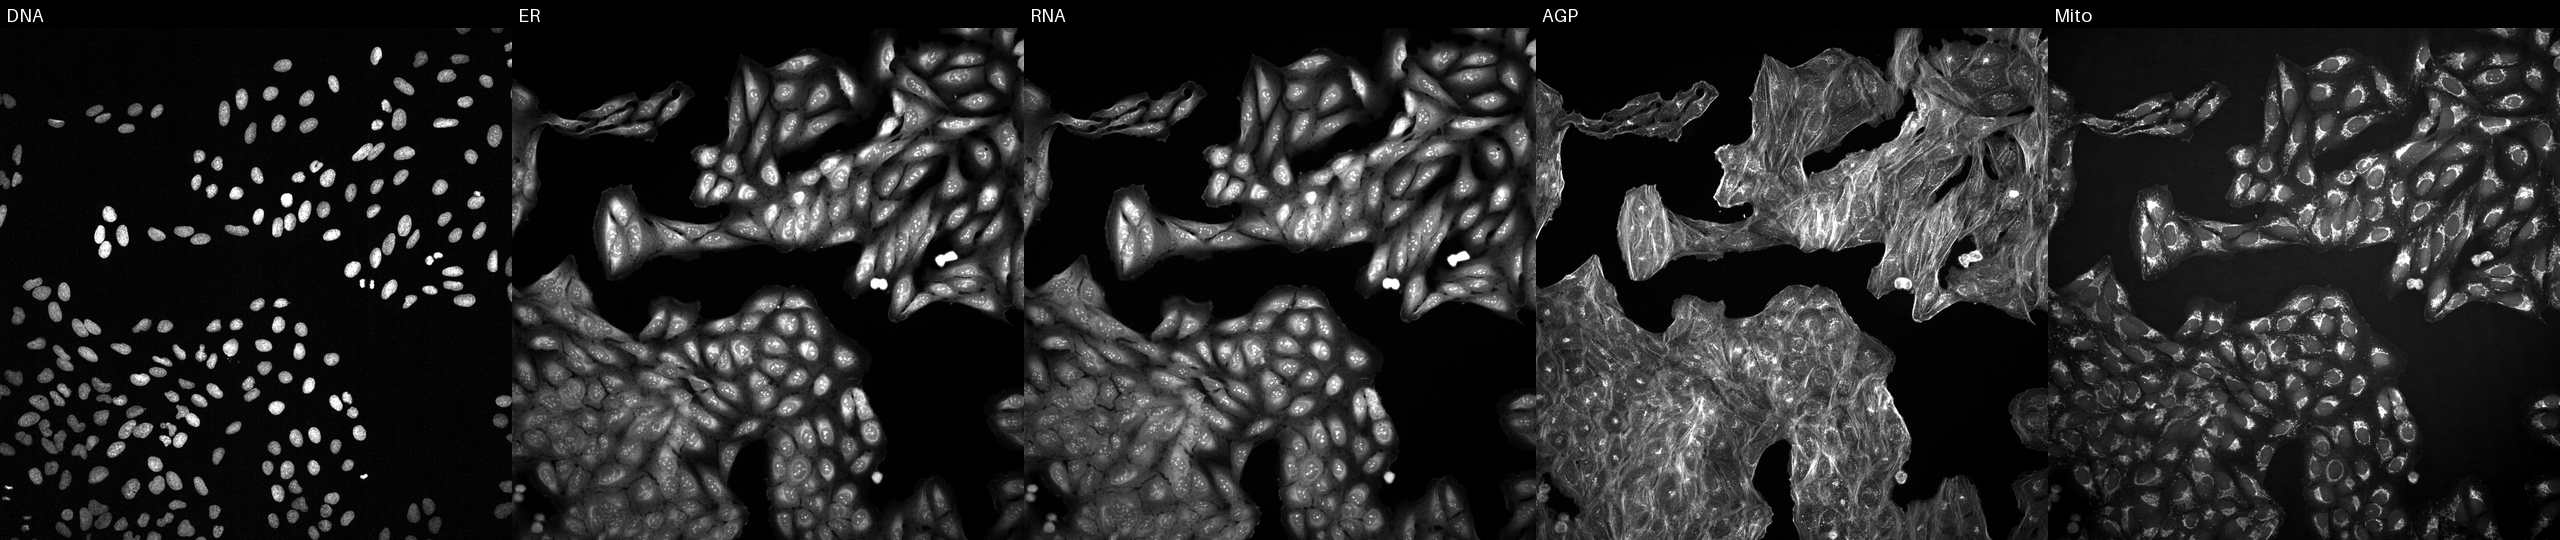
High-content fluorescence microscopy (Cell Painting). Cell line: U2OS. Perturbation: treated with a small-molecule compound (InChIKey NCEXYHBECQHGNR-UHFFFAOYSA-N) [SMILES: O=C(O)c1cc(N=Nc2ccc(S(=O)(=O)N=c3cccc[nH]3)cc2)ccc1O]. The five panels, left to right, show Hoechst 33342, concanavalin A, SYTO 14, phalloidin and WGA, MitoTracker. Source 2, plate 1053600674, well C04.